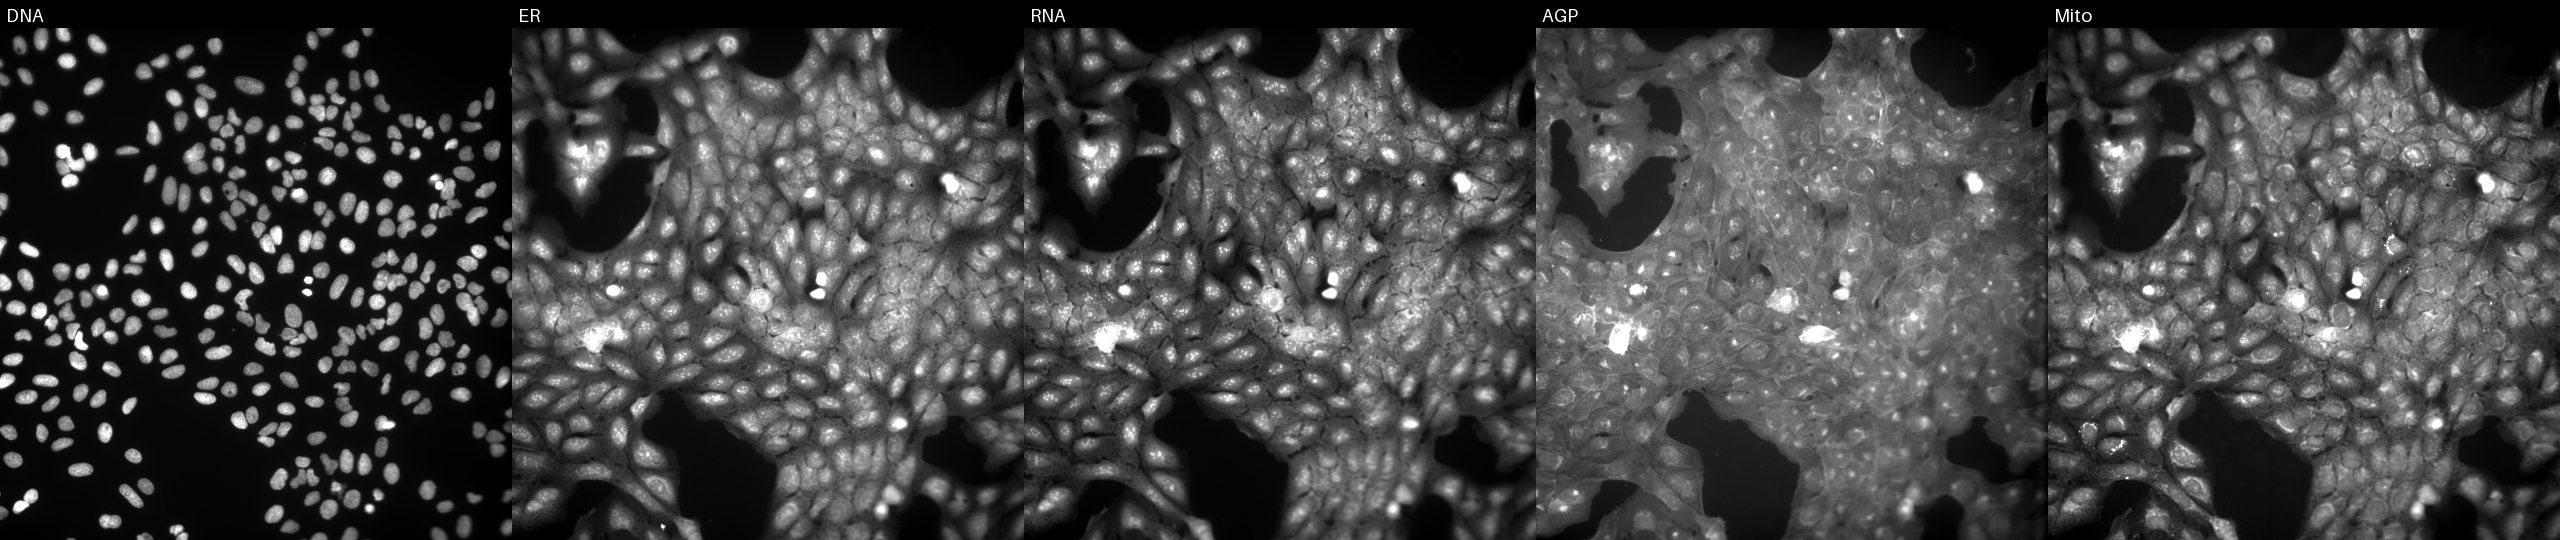
This image strip shows the five Cell Painting channels for a single field of U2OS cells treated with a small-molecule compound (InChIKey UVKLEFPYGWITTK-UHFFFAOYSA-N) [SMILES: CC(CCO)N=c1[nH]c2c(c(=O)n(C)c(=O)n2C)n1Cc1cccc(Br)c1]. Panels show, left to right, DNA (nuclei); ER (endoplasmic reticulum); RNA (nucleoli and cytoplasmic RNA); AGP (actin cytoskeleton, Golgi, and plasma membrane); Mito (mitochondria). Source 9, plate GR00003382, well AA42.